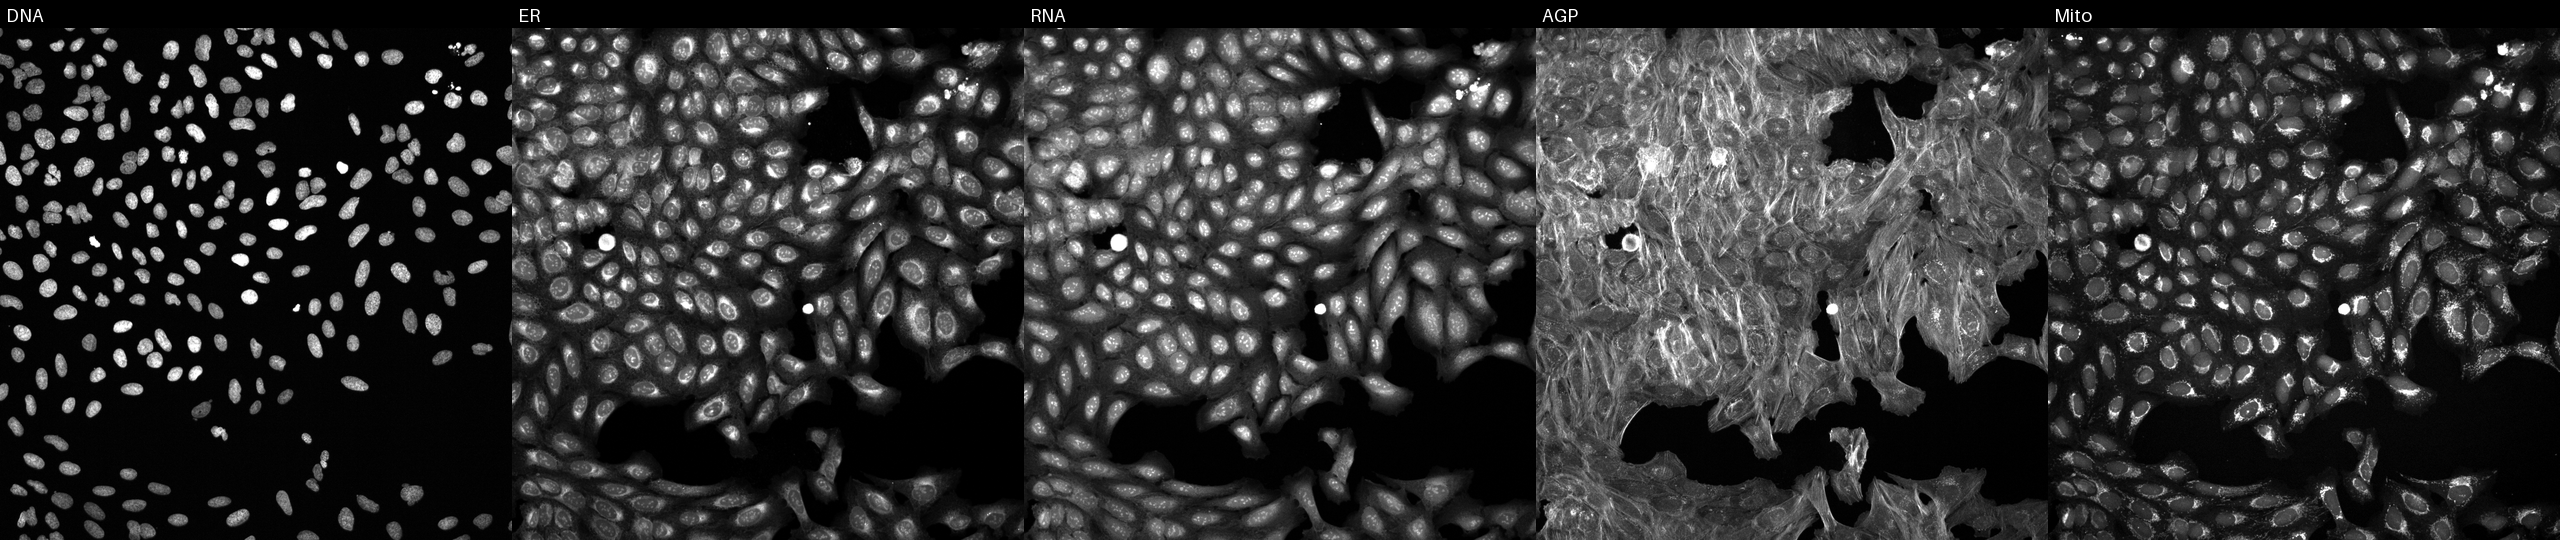
This image strip shows the five Cell Painting channels for a single field of U2OS cells treated with a small-molecule compound. From left to right: DNA, ER, RNA, AGP, and Mito.